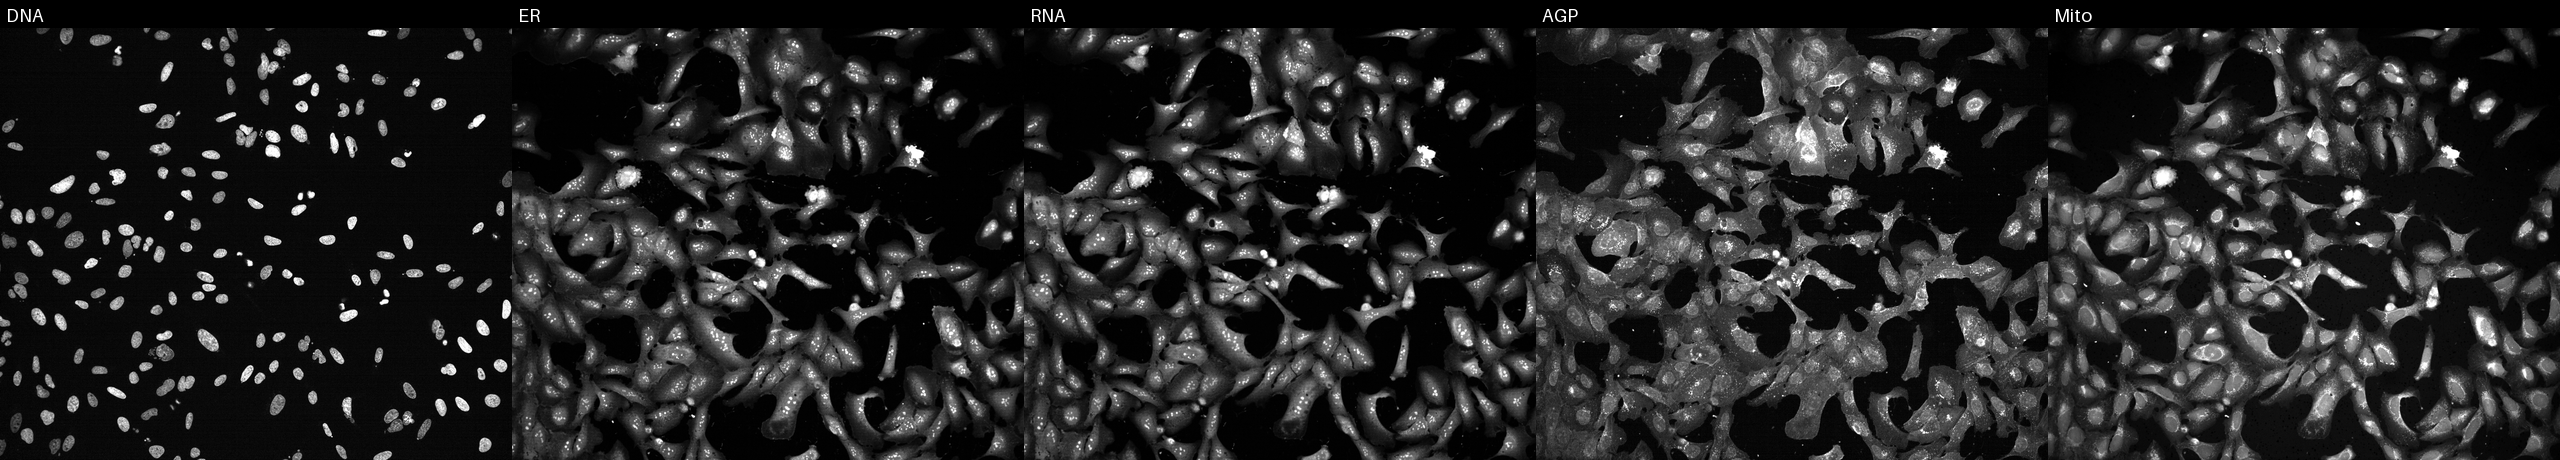
U2OS cells, Cell Painting assay, following CRISPR knockout of CDC5L (JUMP id JCP2022_801184). The five panels, left to right, show DNA (nuclei); ER (endoplasmic reticulum); RNA (nucleoli and cytoplasmic RNA); AGP (actin cytoskeleton, Golgi, and plasma membrane); Mito (mitochondria). Each panel is percentile-stretched 16-bit fluorescence.